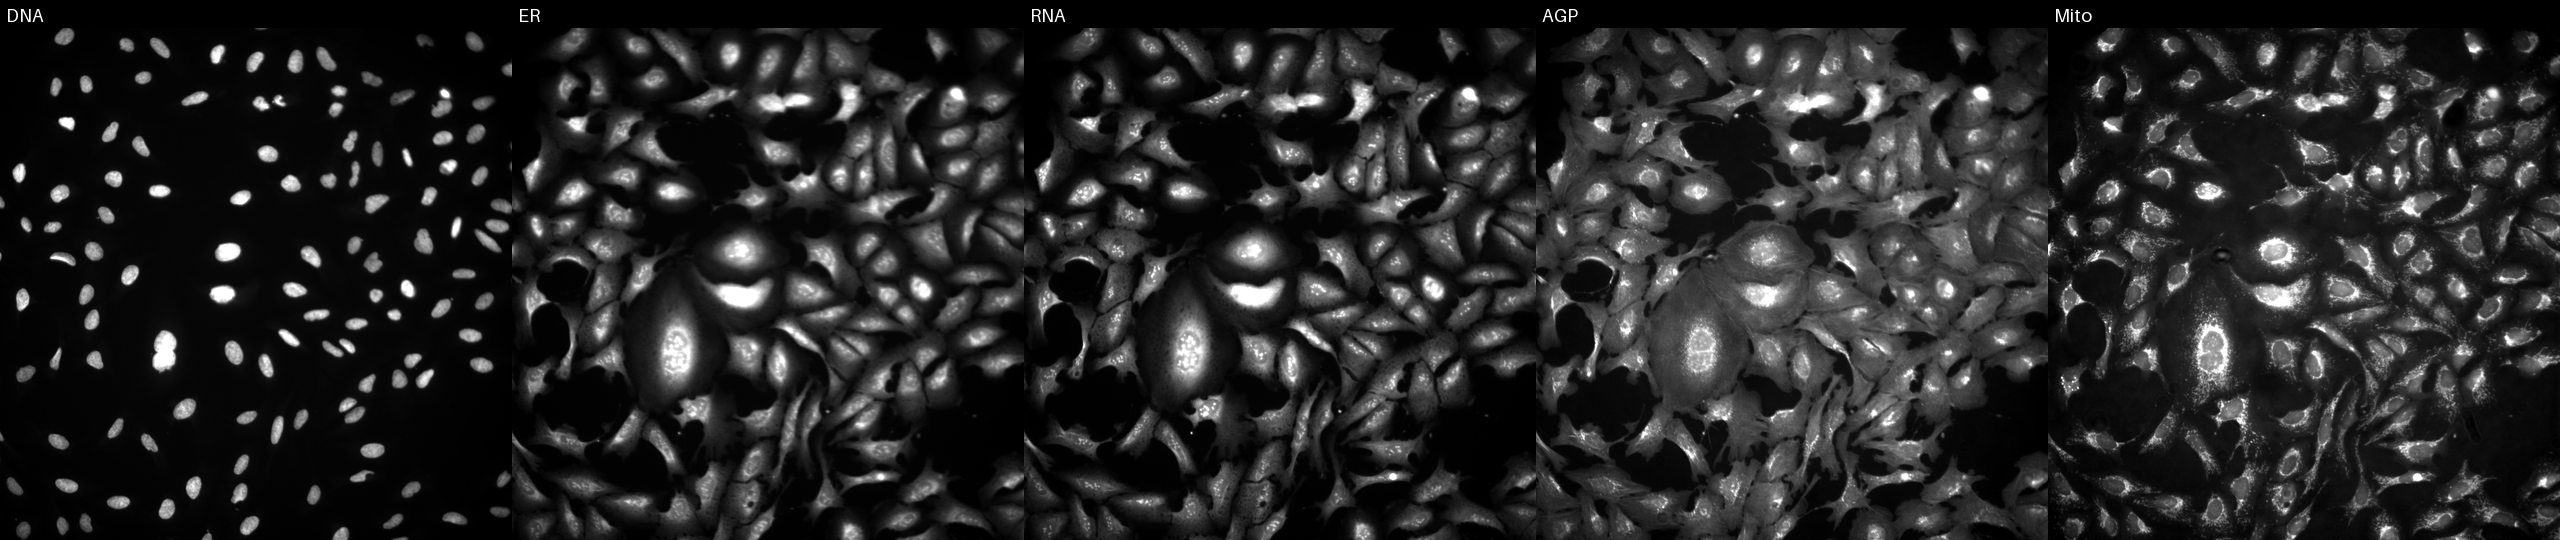
High-content fluorescence microscopy (Cell Painting). Cell line: U2OS. Perturbation: transduced with an ORF construct for GALT (JUMP id JCP2022_905847). Panels show, left to right, Hoechst 33342, concanavalin A, SYTO 14, phalloidin and WGA, MitoTracker. Source 4, plate BR00124787, well C17.